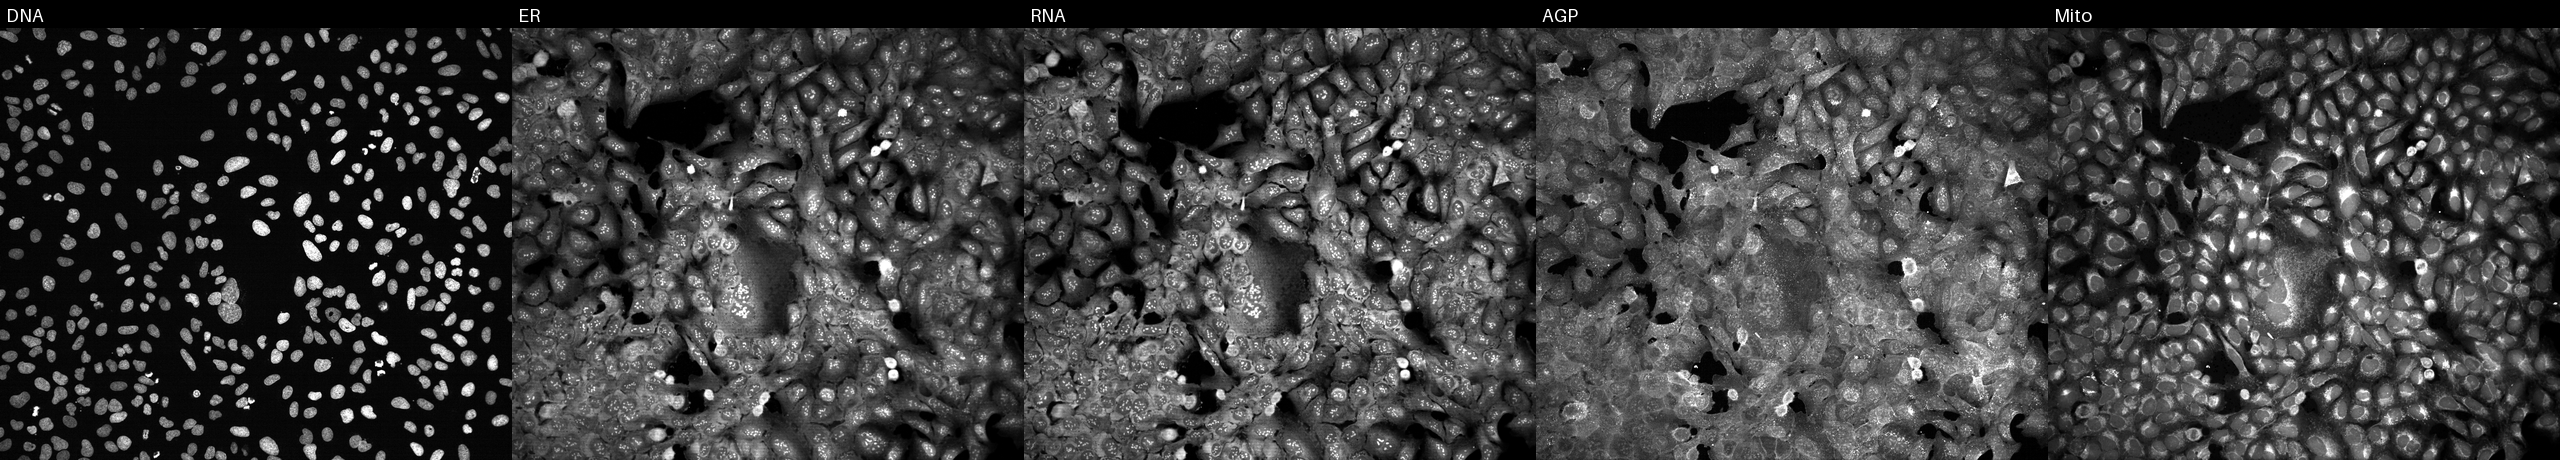
This image strip shows the five Cell Painting channels for a single field of U2OS cells CRISPR-edited to disrupt PTCH1. The five panels, left to right, show DNA, ER, RNA, AGP, and Mito.